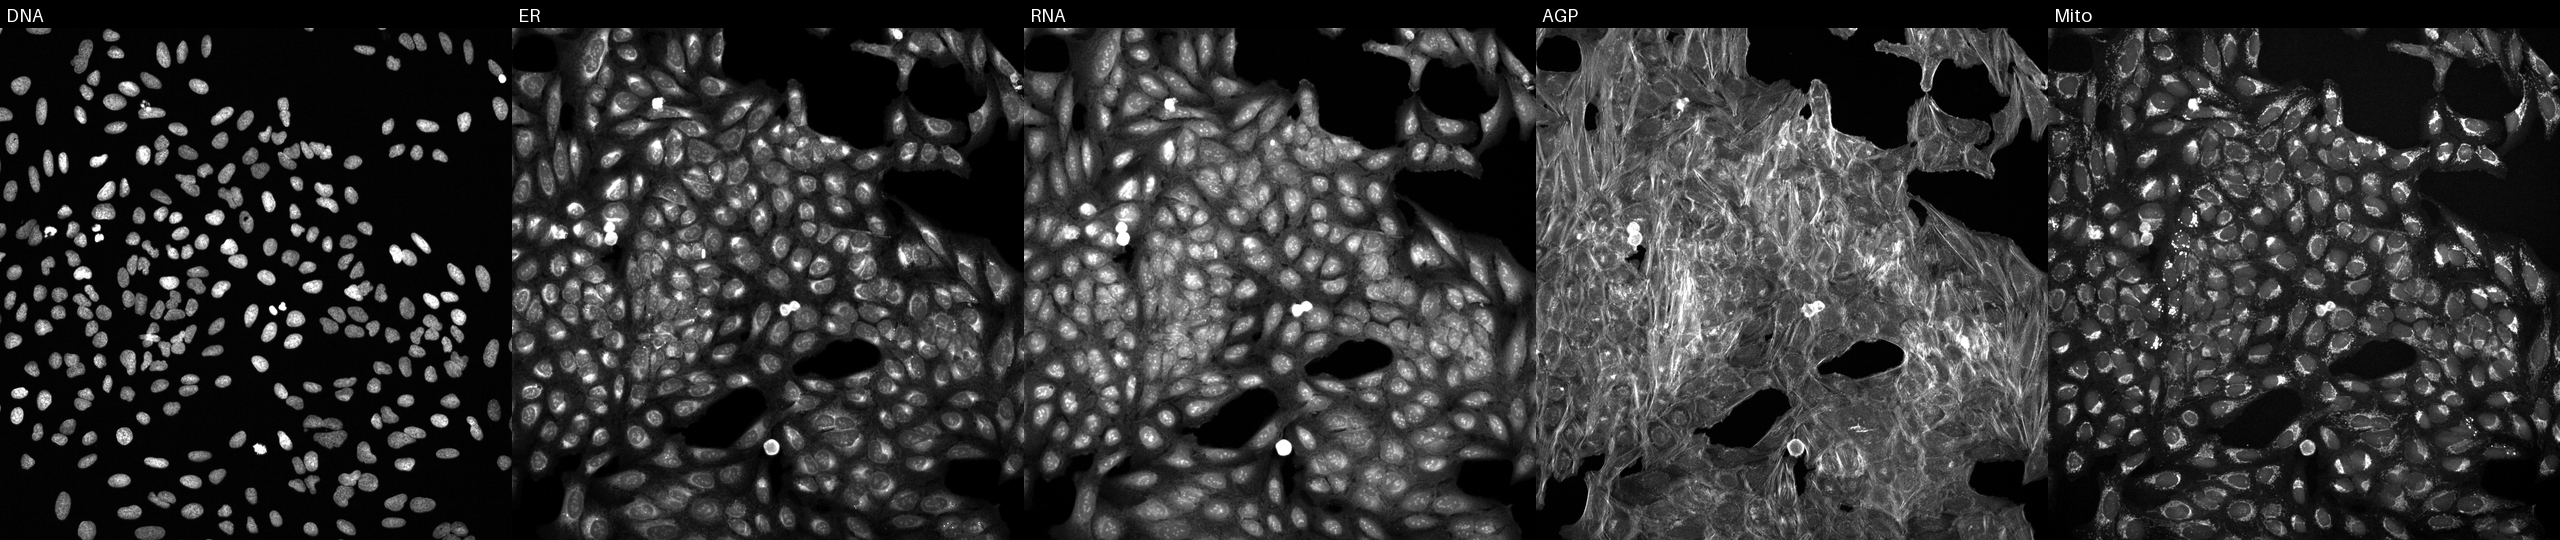
The five panels, left to right, show DNA, ER, RNA, AGP, and Mito. U2OS osteosarcoma cells exposed to a small-molecule compound (InChIKey GYVKJECGSYGCPY-UHFFFAOYSA-N) (JUMP id JCP2022_028620). Cell Painting assay, JUMP-CP dataset. Source 6, plate 110000293082, well F10.